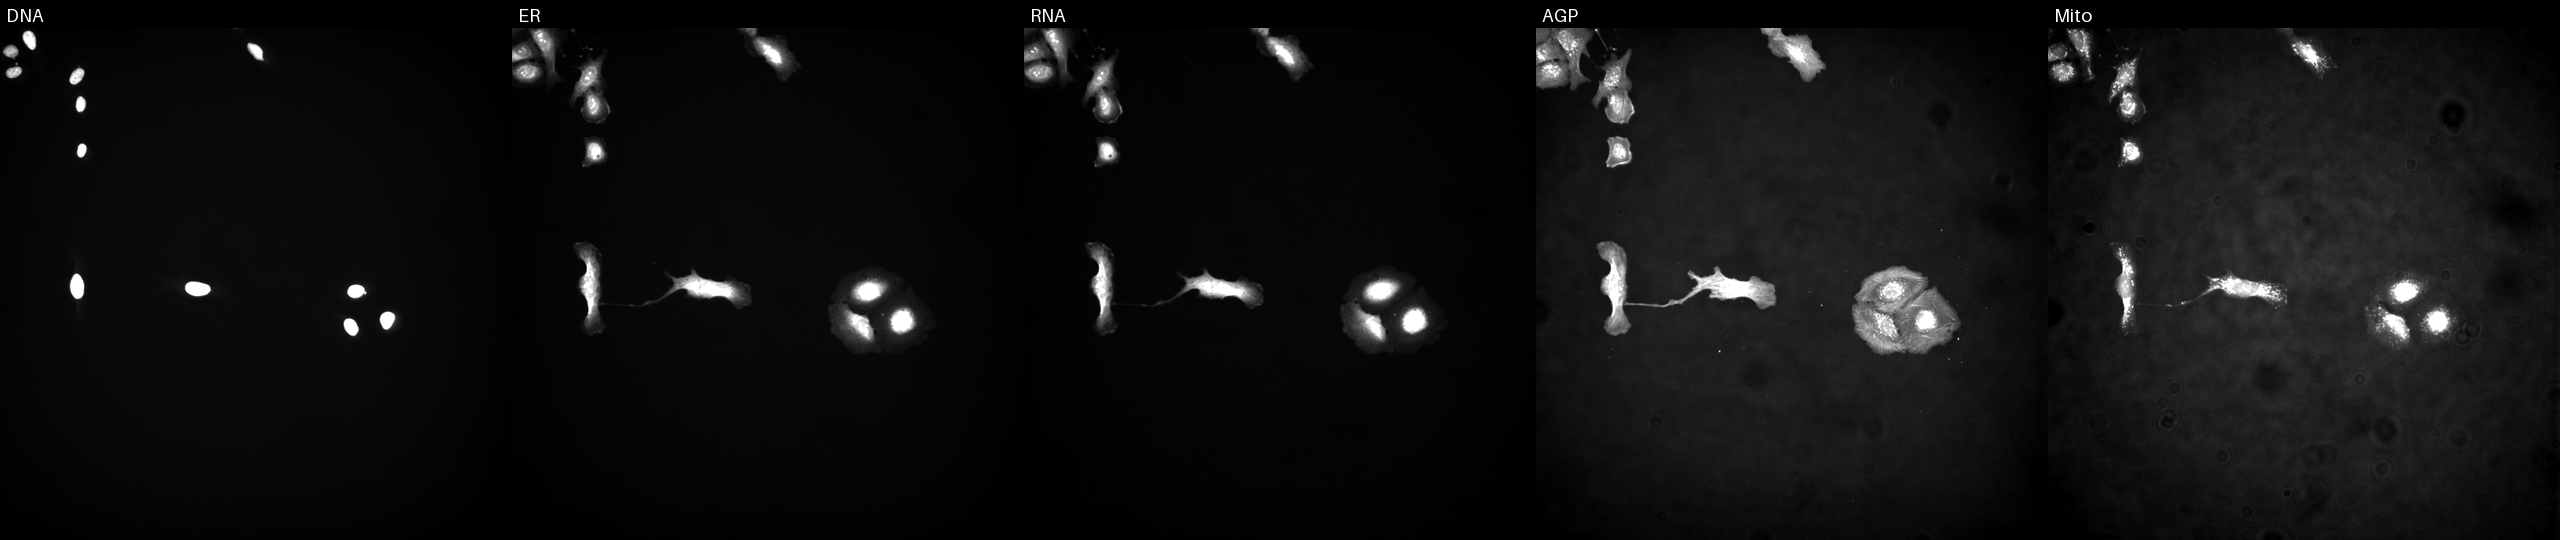
Five-channel Cell Painting image of U2OS cells overexpressing PIP4K2B via ORF transduction. From left to right: Hoechst 33342, concanavalin A, SYTO 14, phalloidin and WGA, MitoTracker.